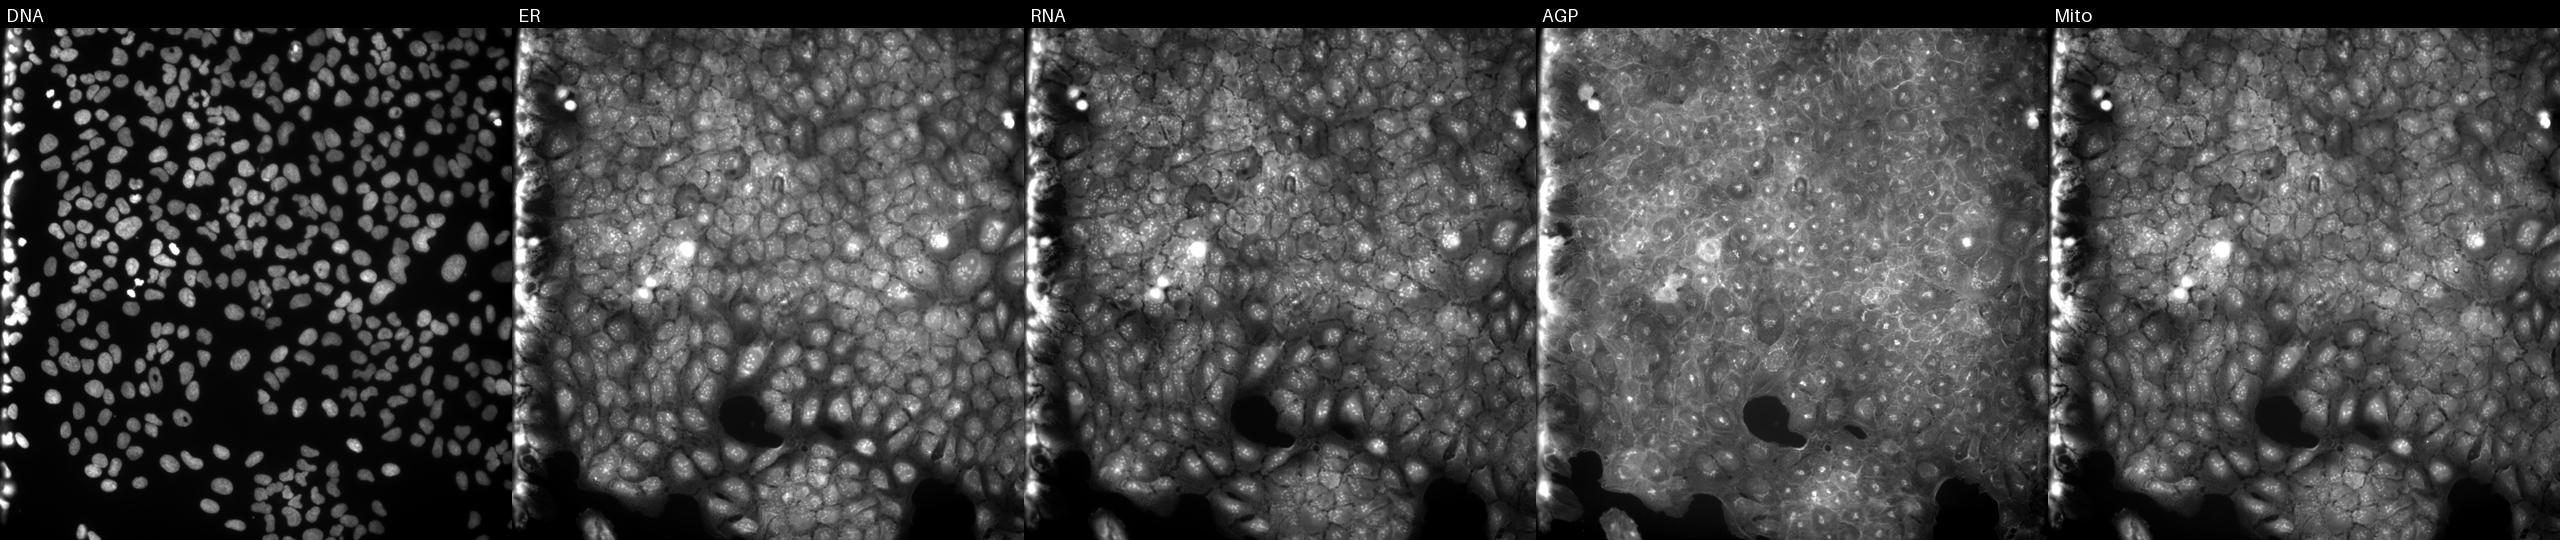
Five-channel Cell Painting image of U2OS cells treated with a small-molecule compound (InChIKey LFDJDPCURLFNQR-UHFFFAOYSA-N). The five panels, left to right, show DNA (nuclei); ER (endoplasmic reticulum); RNA (nucleoli and cytoplasmic RNA); AGP (actin cytoskeleton, Golgi, and plasma membrane); Mito (mitochondria).